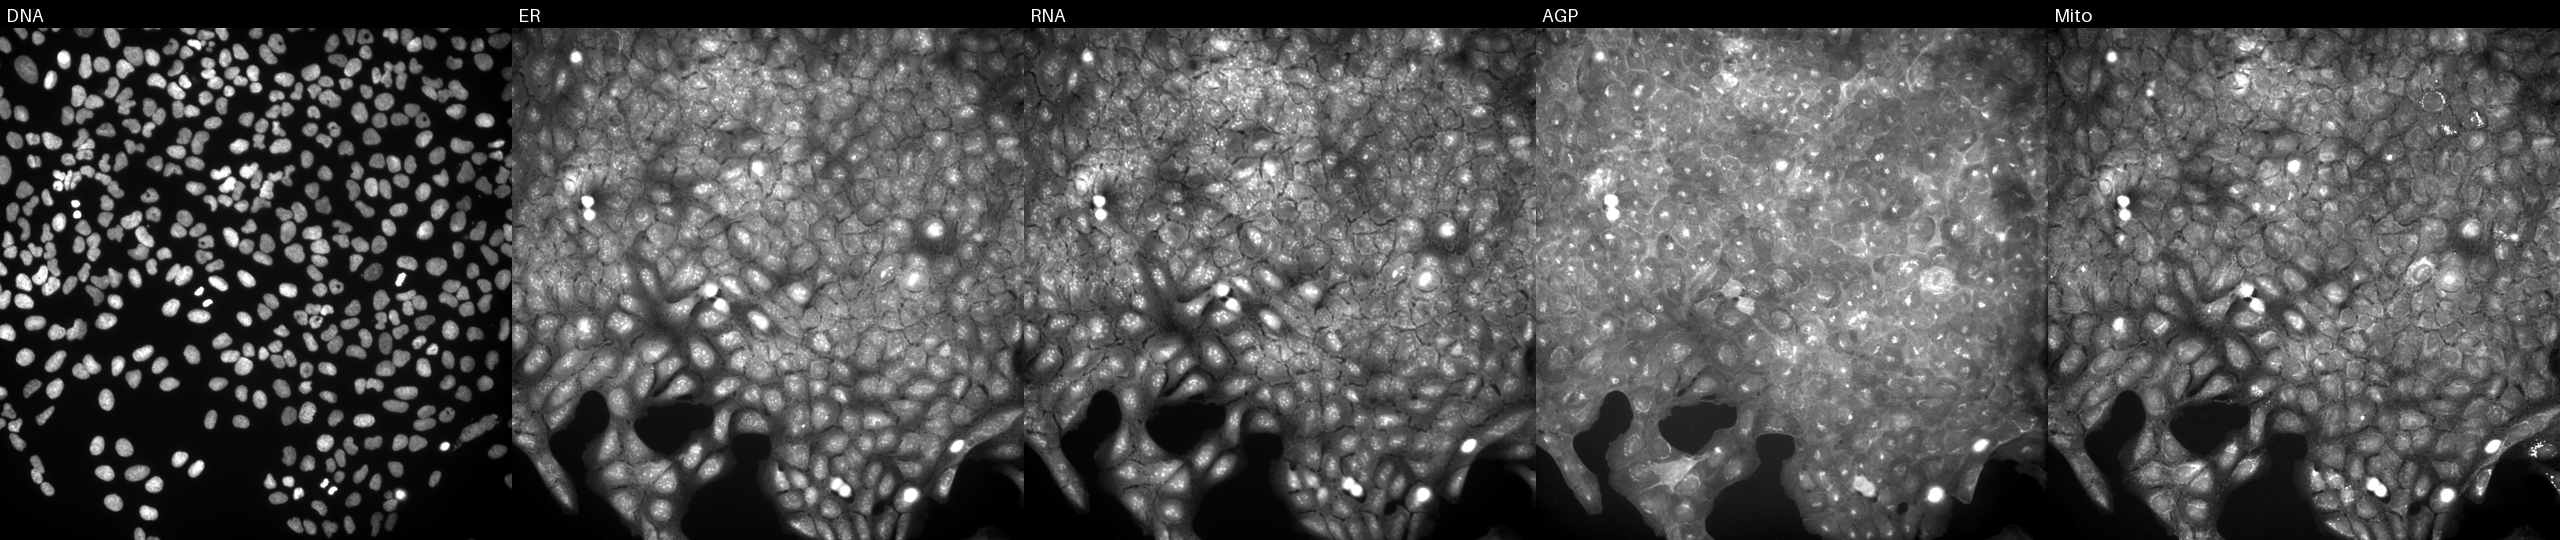
JUMP Cell Painting — COMPOUND plate. U2OS cells treated with a small-molecule compound (InChIKey NGHOGFNFZVXSRC-UHFFFAOYSA-N). Channels (left→right): DNA (nuclei); ER (endoplasmic reticulum); RNA (nucleoli and cytoplasmic RNA); AGP (actin cytoskeleton, Golgi, and plasma membrane); Mito (mitochondria).